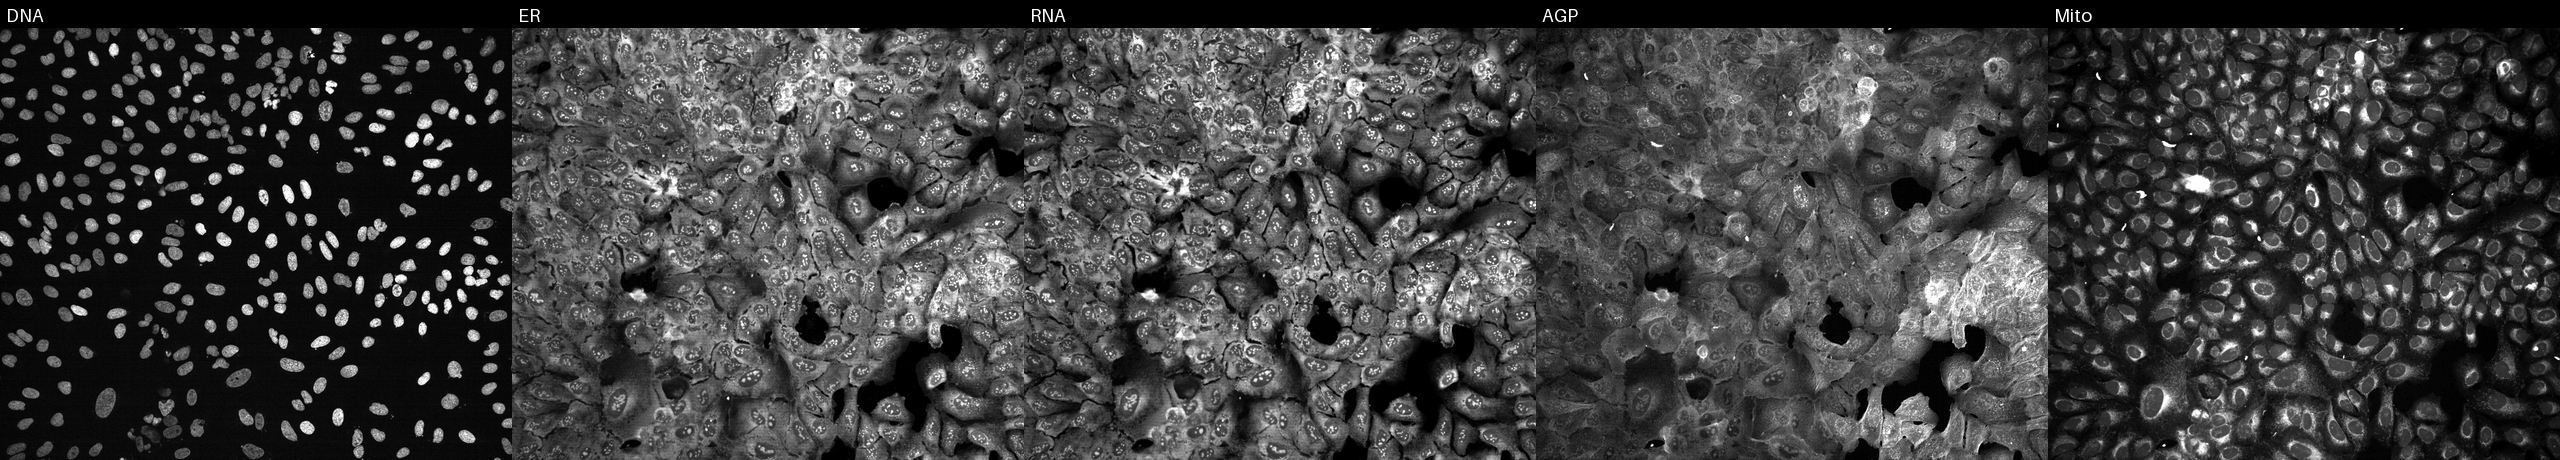
Five-channel Cell Painting image of U2OS cells following CRISPR knockout of UGT1A3. Channels (left→right): DNA (nuclei); ER (endoplasmic reticulum); RNA (nucleoli and cytoplasmic RNA); AGP (actin cytoskeleton, Golgi, and plasma membrane); Mito (mitochondria). Source 13, plate CP-CC9-R2-01, well P08.